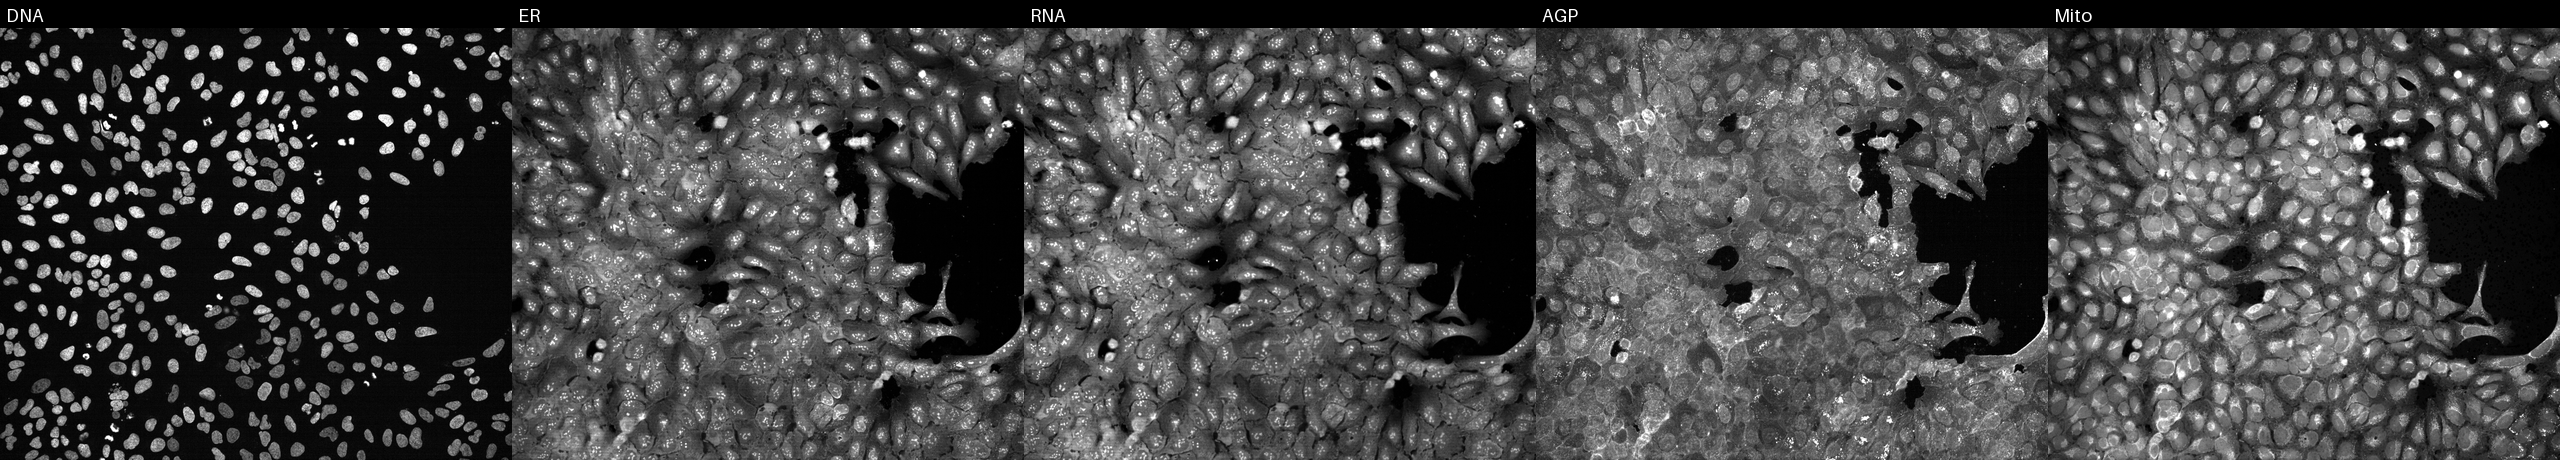
High-content fluorescence microscopy (Cell Painting). Cell line: U2OS. Perturbation: CRISPR-edited to disrupt CES1 (JUMP id JCP2022_801263). From left to right: Hoechst 33342, concanavalin A, SYTO 14, phalloidin and WGA, MitoTracker.